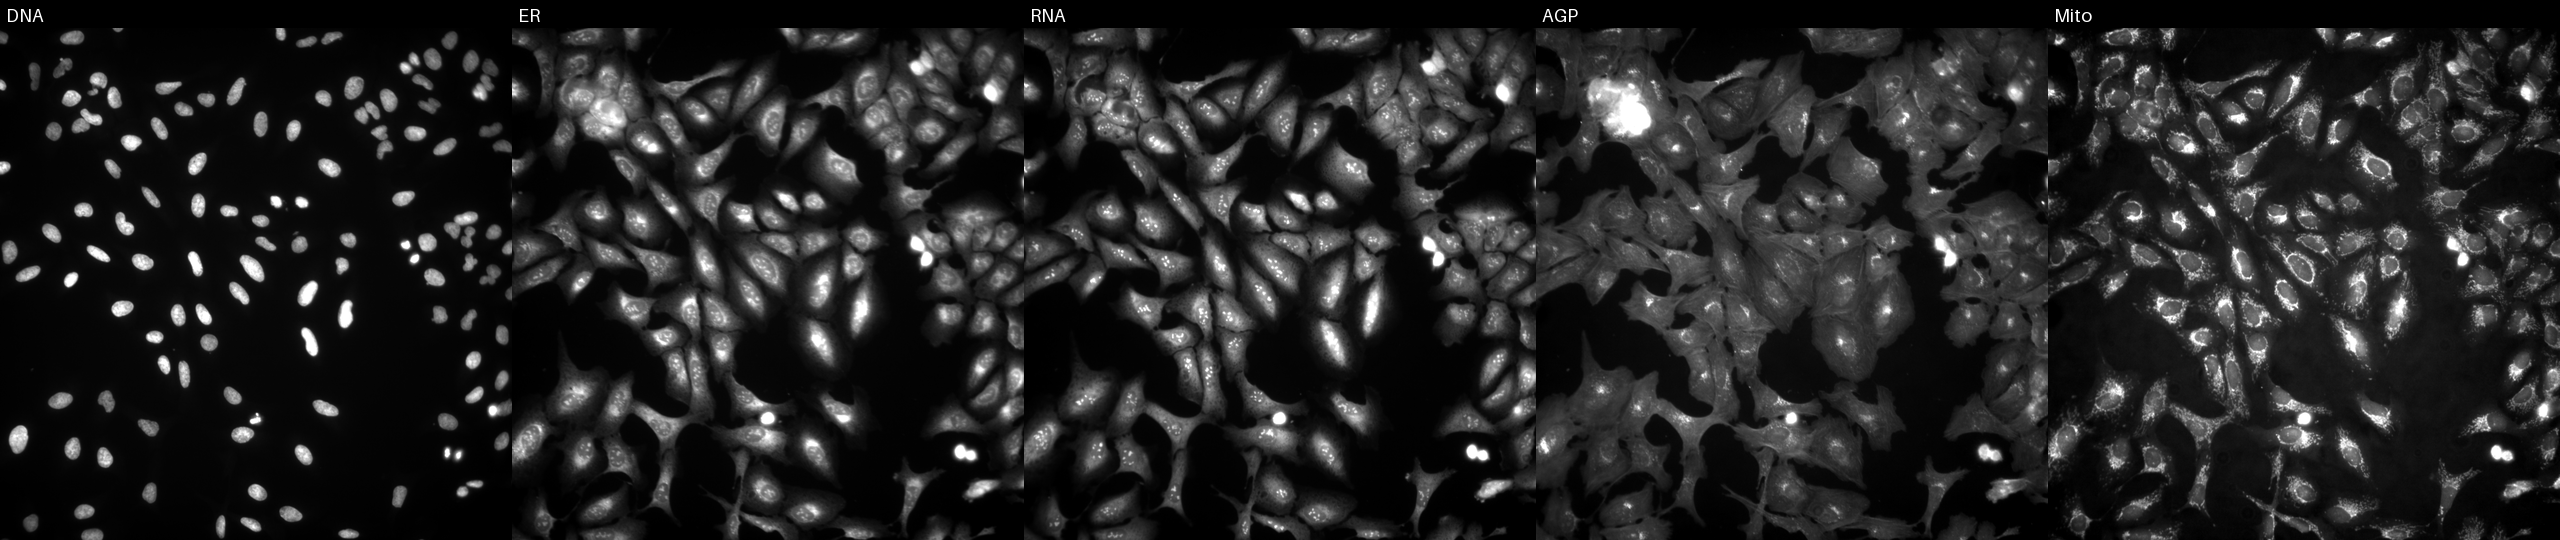
High-content fluorescence microscopy (Cell Painting). Cell line: U2OS. Perturbation: expressing BFP (ORF negative control) (JUMP id JCP2022_915128). From left to right: Hoechst 33342, concanavalin A, SYTO 14, phalloidin and WGA, MitoTracker.